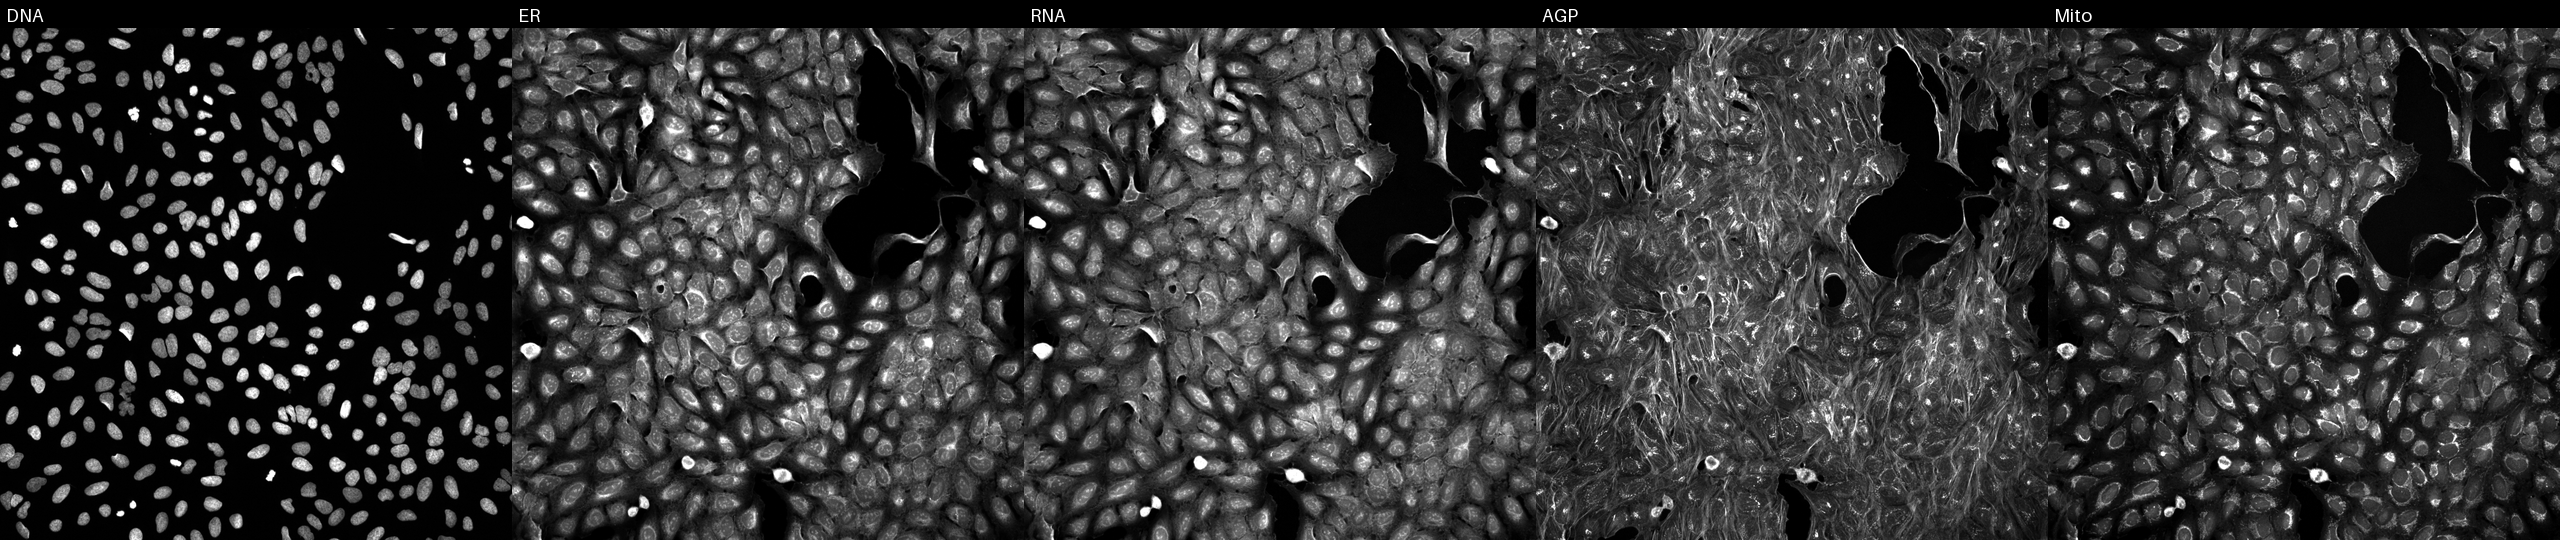
High-content fluorescence microscopy (Cell Painting). Cell line: U2OS. Perturbation: treated with DMSO vehicle only (negative control) (JUMP id JCP2022_033924). Panels show, left to right, DNA (nuclei); ER (endoplasmic reticulum); RNA (nucleoli and cytoplasmic RNA); AGP (actin cytoskeleton, Golgi, and plasma membrane); Mito (mitochondria). Source 5, plate ACPJUM012, well L13.